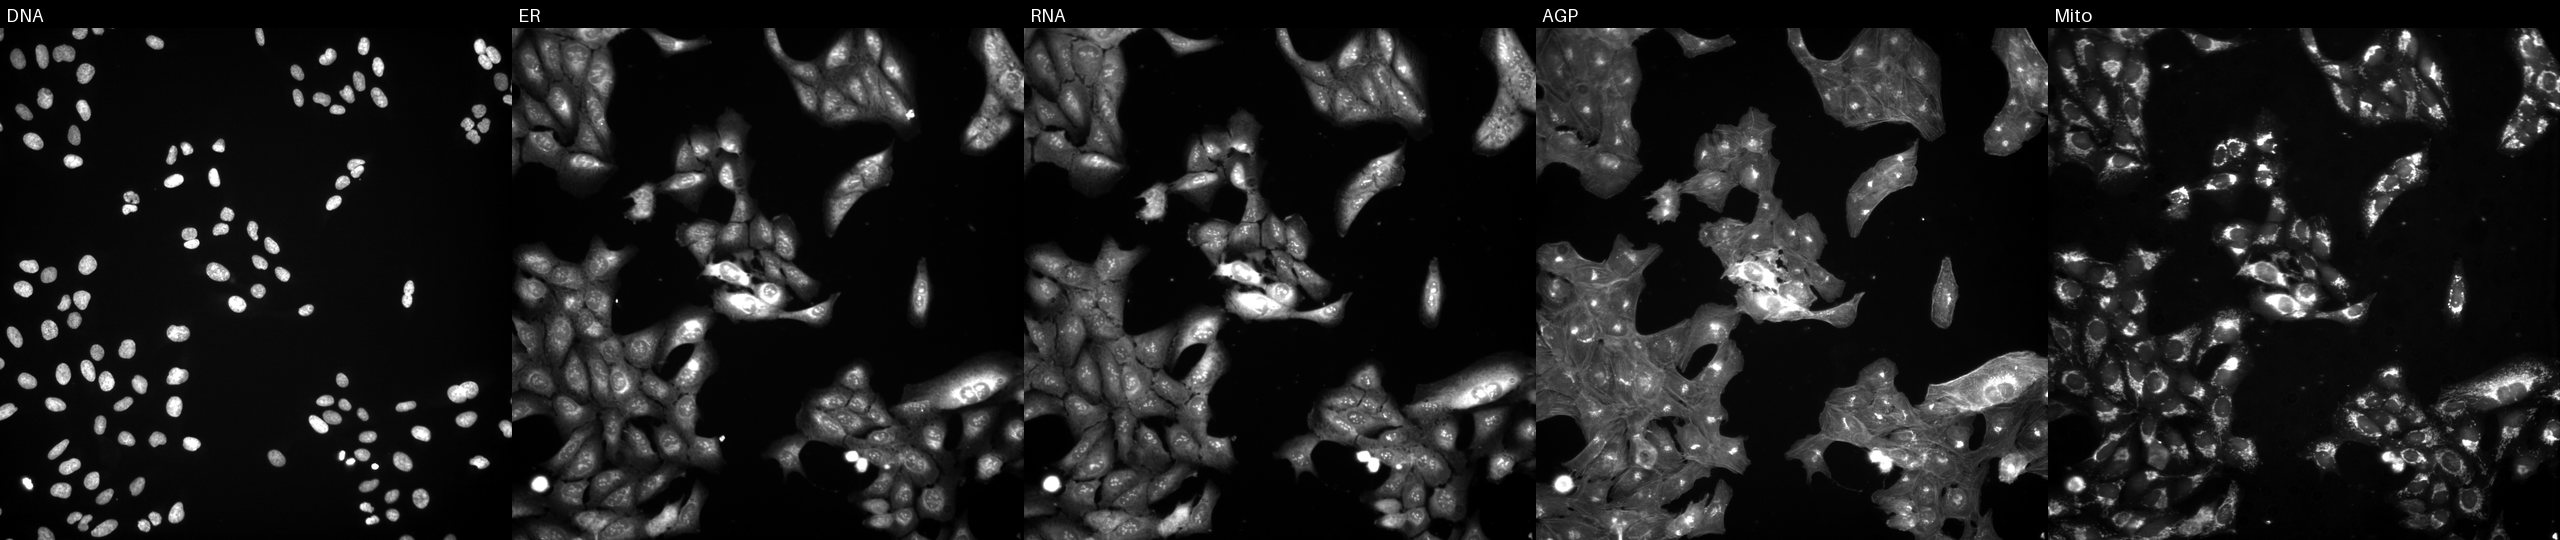
U2OS cells, Cell Painting assay, treated with aloxistatin (positive-control compound). The five panels, left to right, show DNA (nuclei); ER (endoplasmic reticulum); RNA (nucleoli and cytoplasmic RNA); AGP (actin cytoskeleton, Golgi, and plasma membrane); Mito (mitochondria). Each panel is percentile-stretched 16-bit fluorescence.